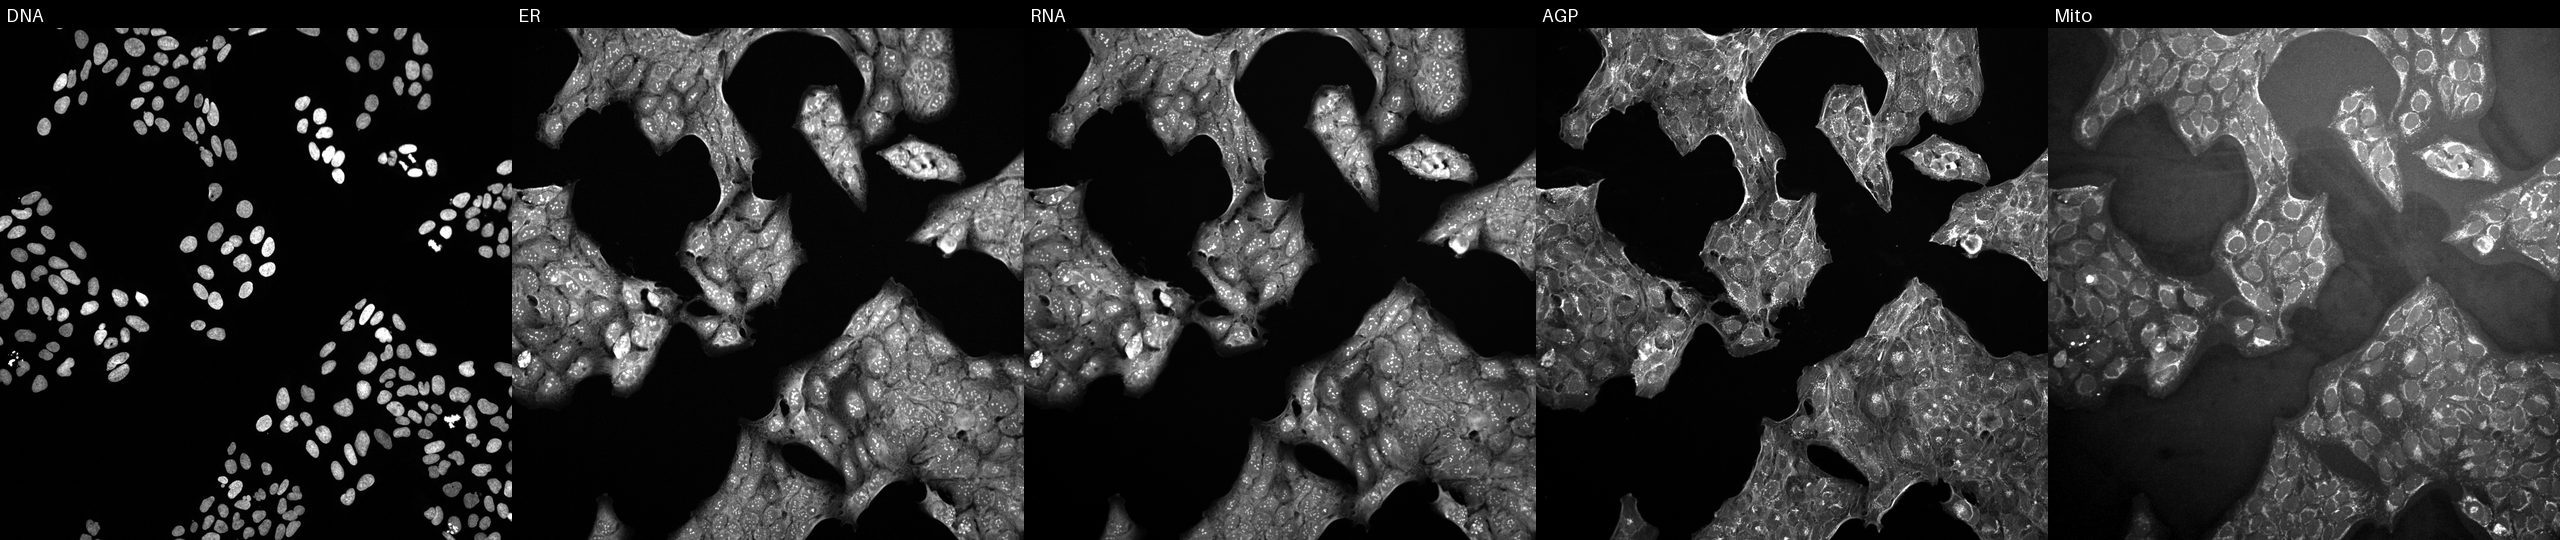
The five panels, left to right, show DNA (nuclei); ER (endoplasmic reticulum); RNA (nucleoli and cytoplasmic RNA); AGP (actin cytoskeleton, Golgi, and plasma membrane); Mito (mitochondria). U2OS osteosarcoma cells treated with LY2109761 (positive-control compound) (JUMP id JCP2022_035095). Cell Painting assay, JUMP-CP dataset.